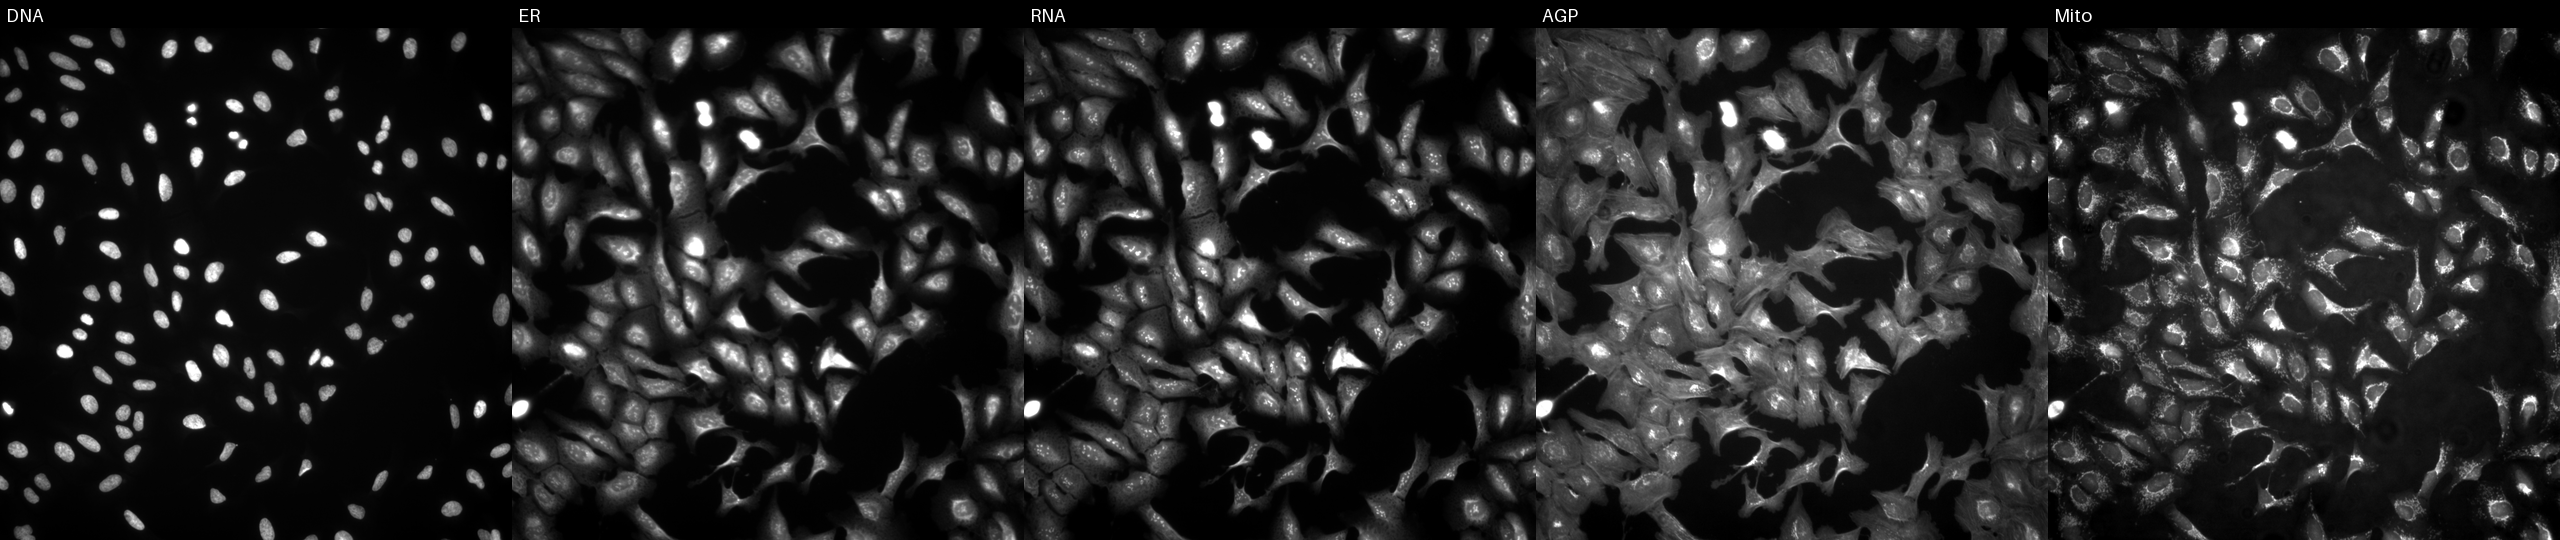
Five-channel Cell Painting image of U2OS cells overexpressing EMC6 via ORF transduction (JUMP id JCP2022_903999). The five panels, left to right, show DNA (nuclei); ER (endoplasmic reticulum); RNA (nucleoli and cytoplasmic RNA); AGP (actin cytoskeleton, Golgi, and plasma membrane); Mito (mitochondria).